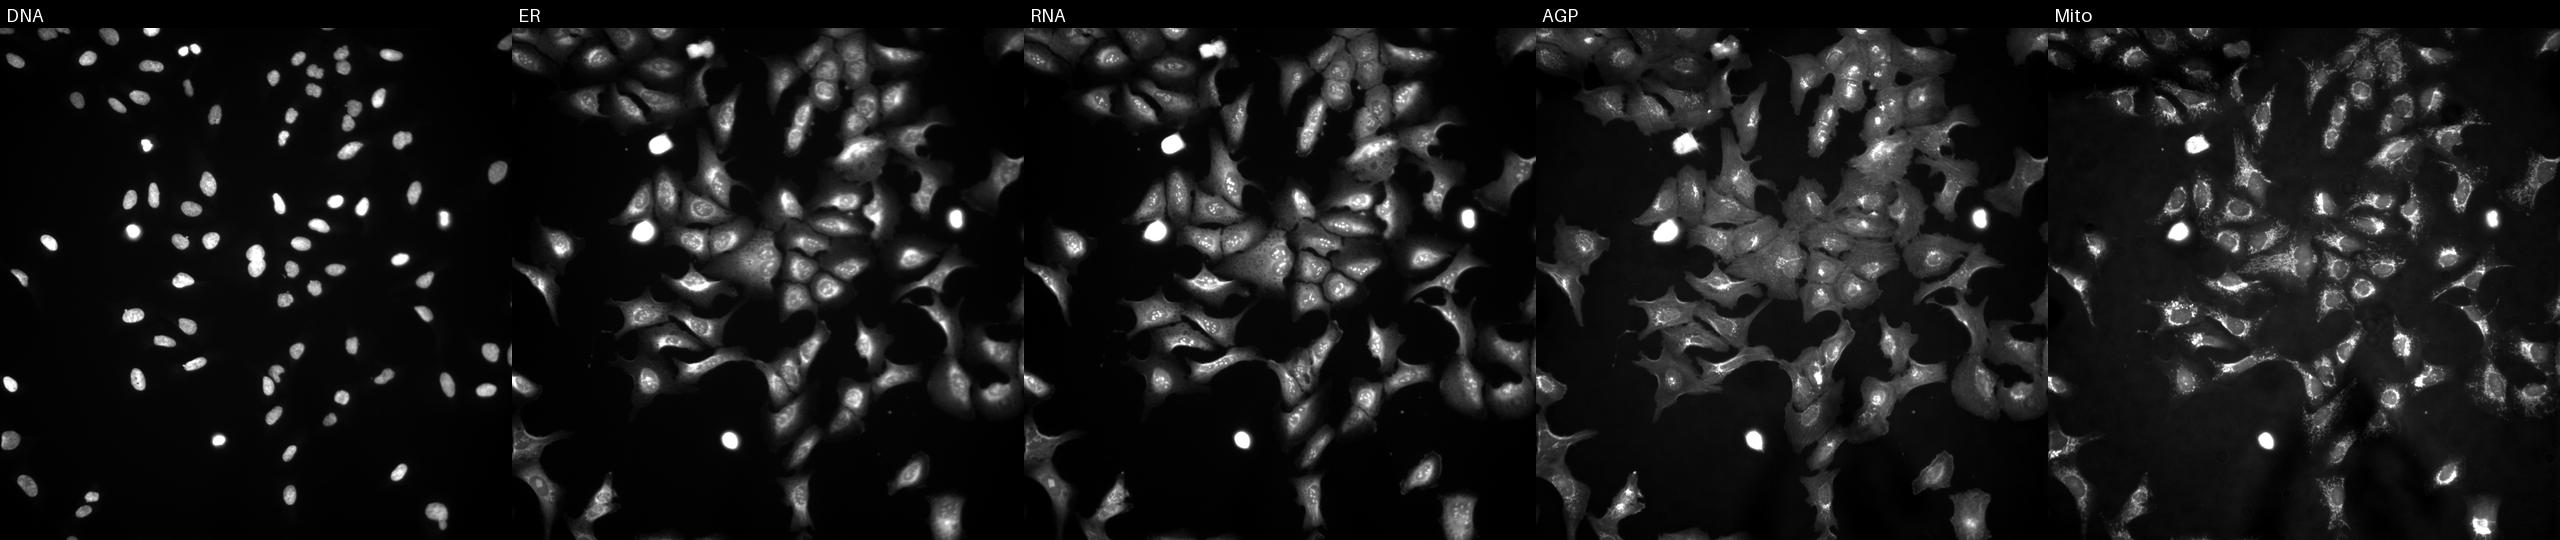
Channels (left→right): DNA (nuclei); ER (endoplasmic reticulum); RNA (nucleoli and cytoplasmic RNA); AGP (actin cytoskeleton, Golgi, and plasma membrane); Mito (mitochondria). U2OS osteosarcoma cells overexpressing ALAS2 via ORF transduction (JUMP id JCP2022_905419). Cell Painting assay, JUMP-CP dataset. Source 4, plate BR00121543, well E22.